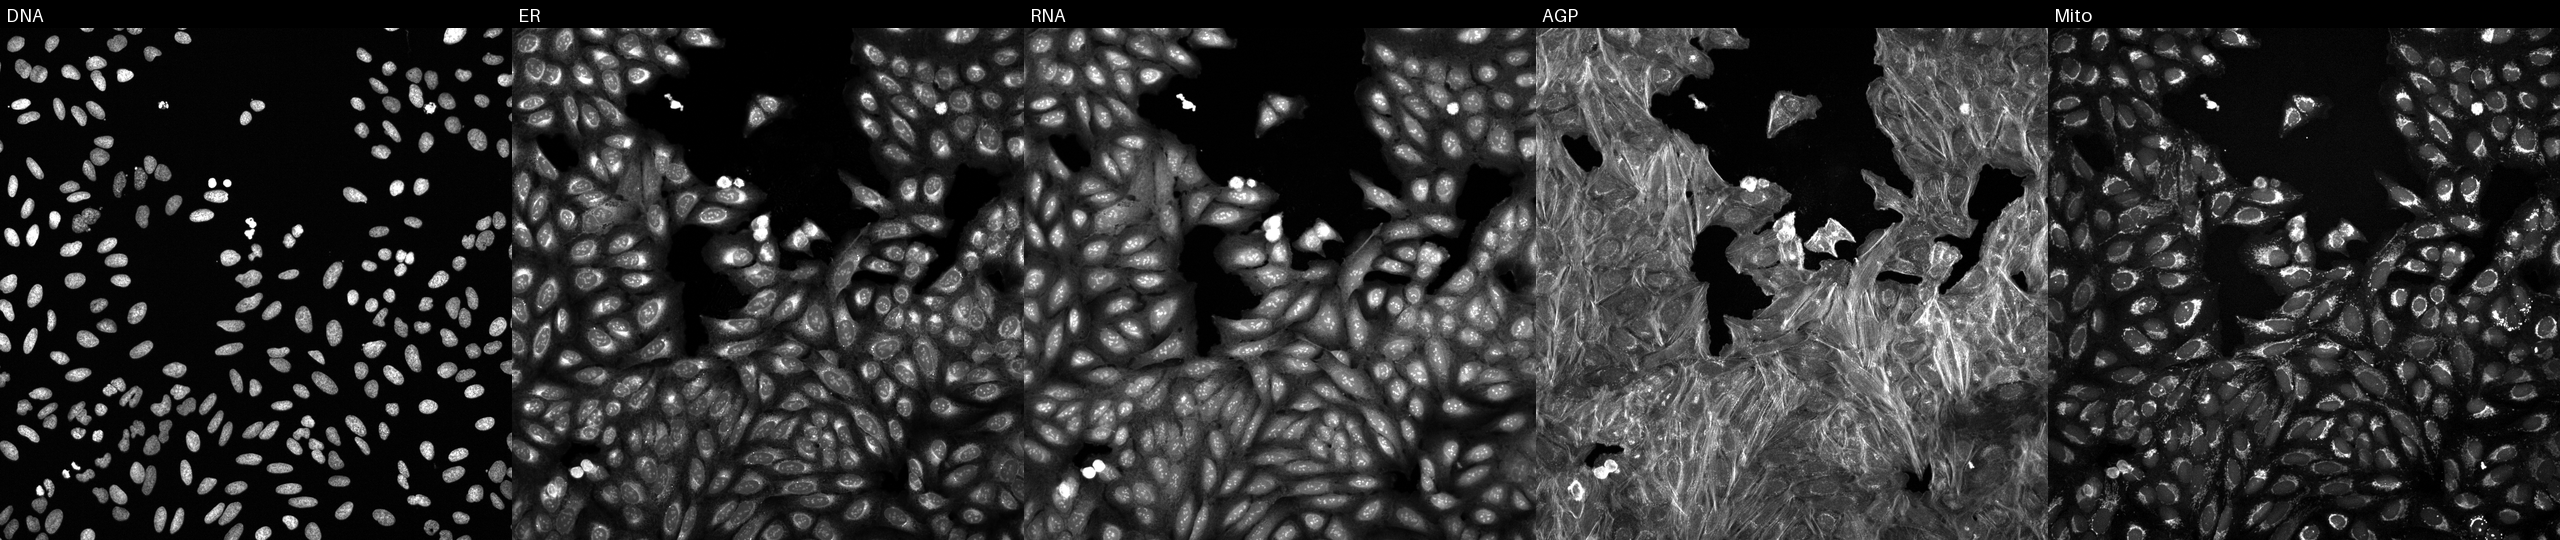
High-content fluorescence microscopy (Cell Painting). Cell line: U2OS. Perturbation: perturbed with a small-molecule compound [SMILES: CCCCC(=O)N1CCN(CC)c2ncccc21]. The five panels, left to right, show Hoechst 33342, concanavalin A, SYTO 14, phalloidin and WGA, MitoTracker.